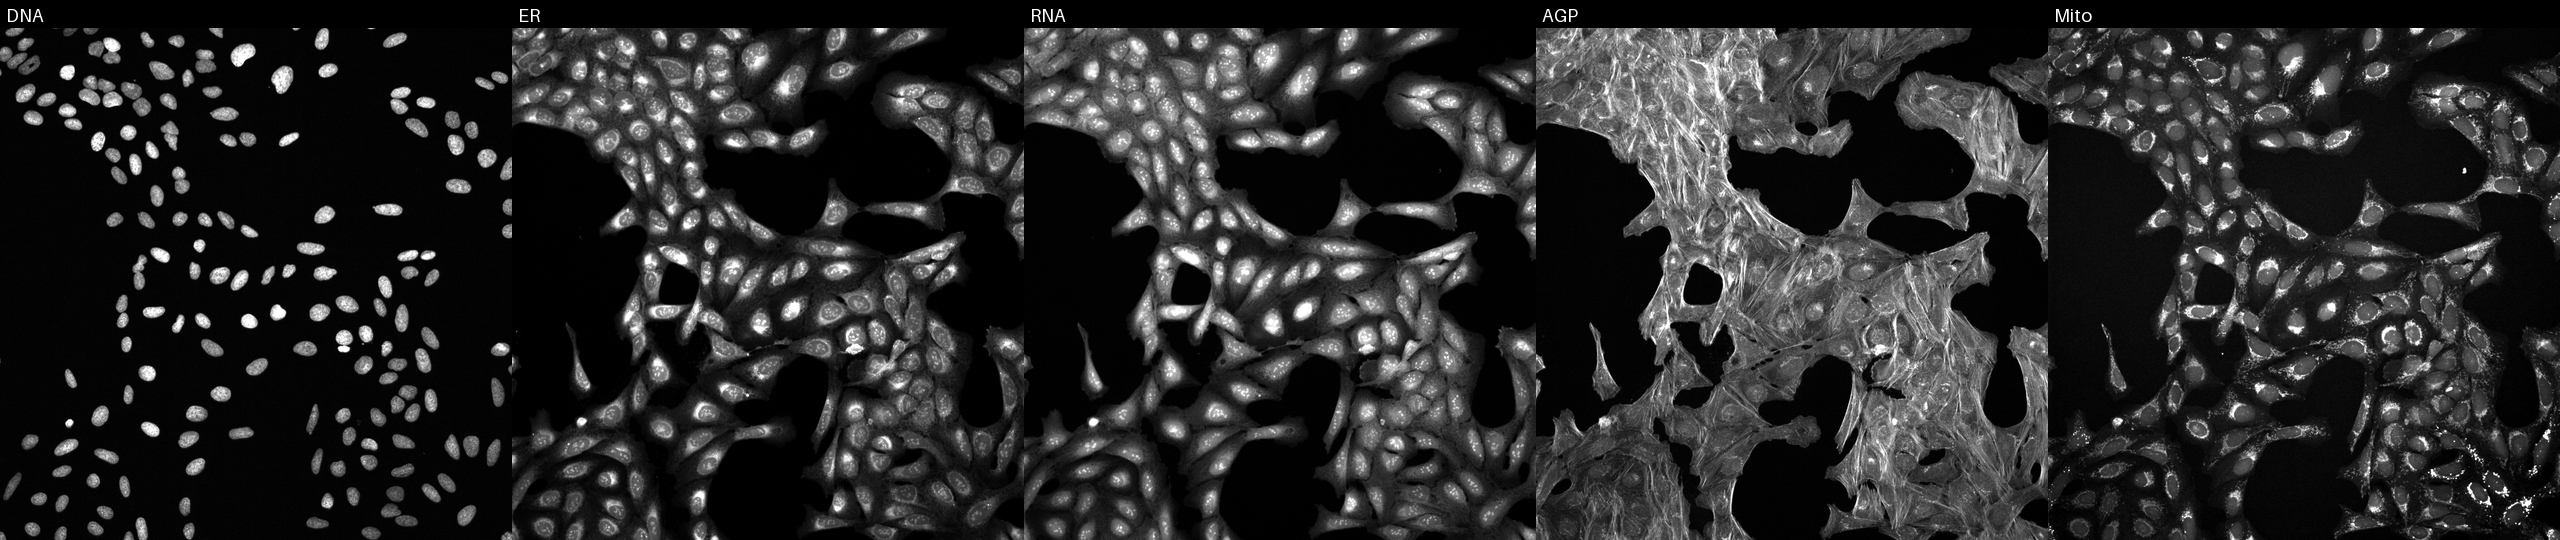
Five-channel Cell Painting image of U2OS cells treated with DMSO vehicle only (negative control) (JUMP id JCP2022_033924). The five panels, left to right, show DNA, ER, RNA, AGP, and Mito. Source 6, plate 110000293083, well O02.